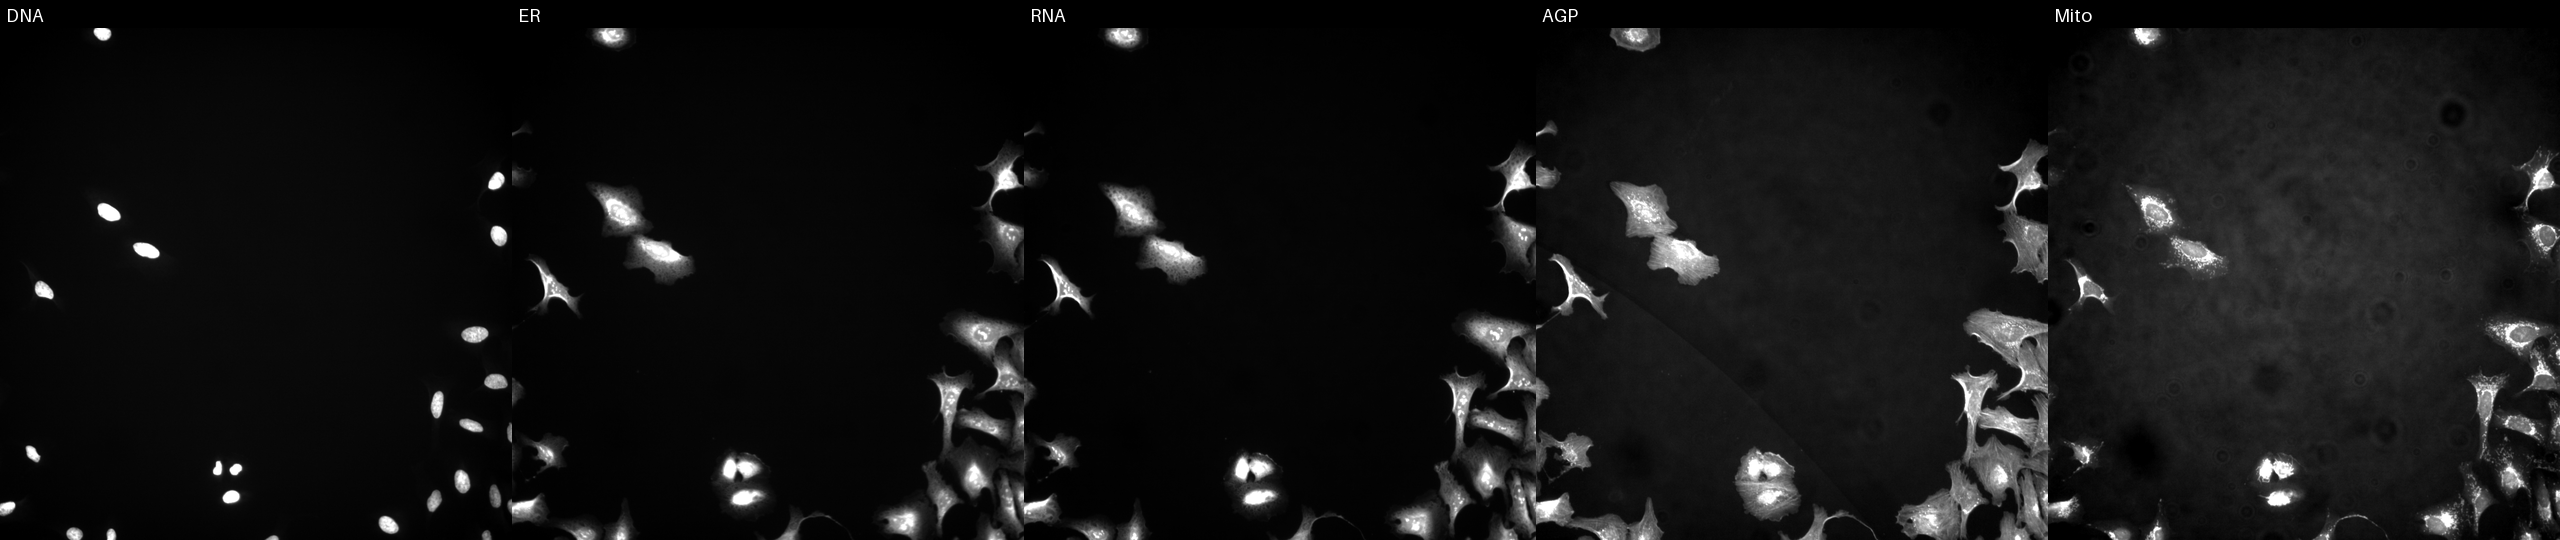
The five panels, left to right, show DNA (nuclei); ER (endoplasmic reticulum); RNA (nucleoli and cytoplasmic RNA); AGP (actin cytoskeleton, Golgi, and plasma membrane); Mito (mitochondria). U2OS osteosarcoma cells overexpressing LSM5 via ORF transduction. Cell Painting assay, JUMP-CP dataset. Source 4, plate BR00124784, well O12.